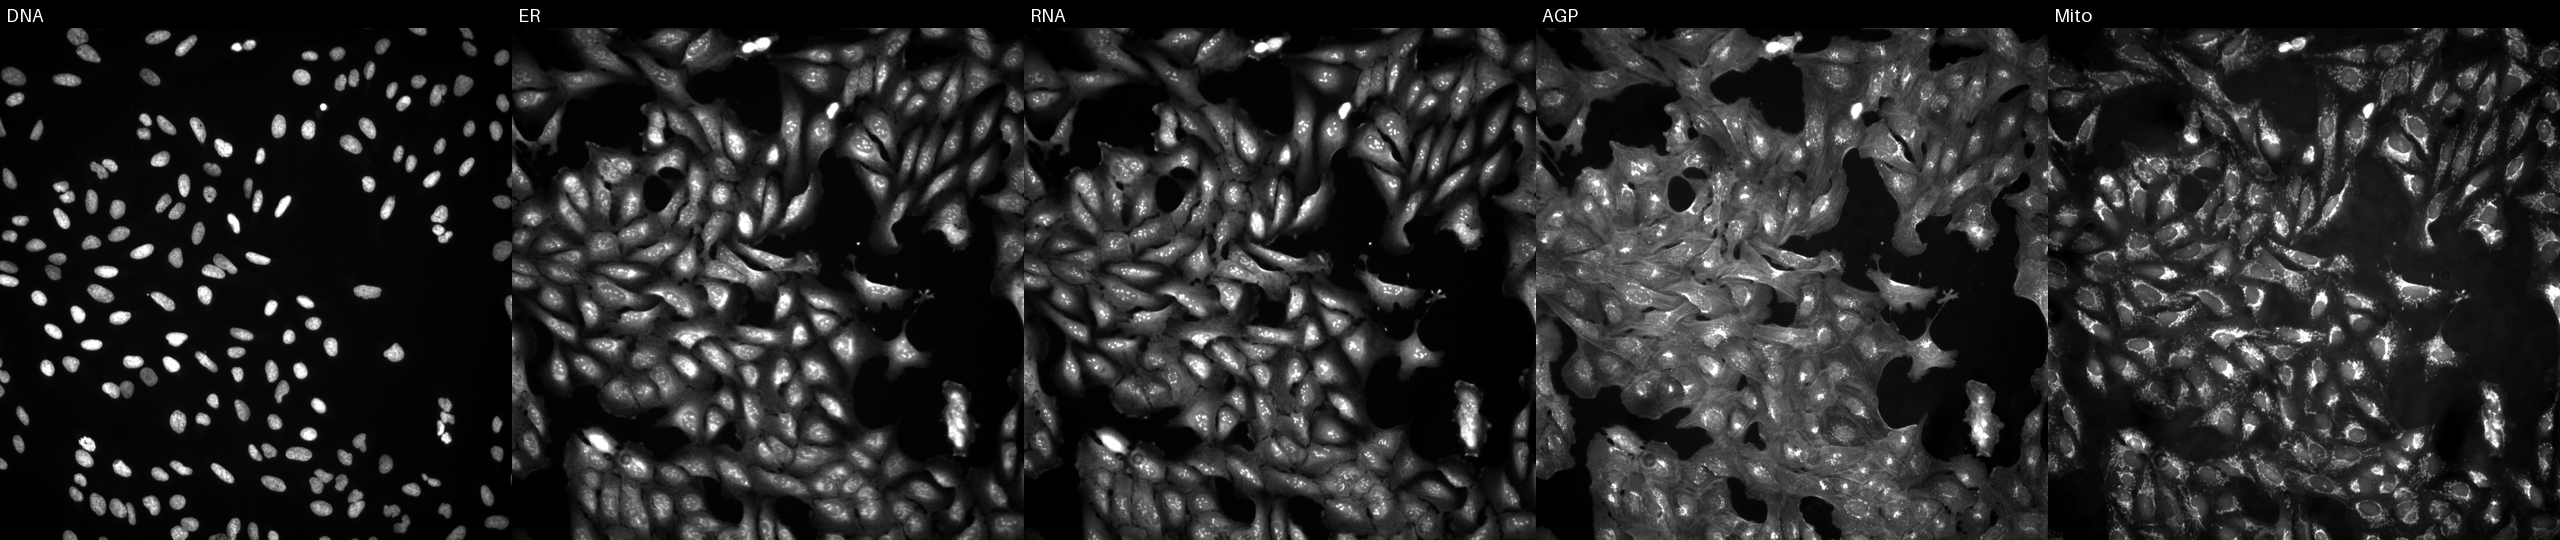
High-content fluorescence microscopy (Cell Painting). Cell line: U2OS. Perturbation: untreated (empty-well control). From left to right: DNA, ER, RNA, AGP, and Mito. Source 4, plate BR00123946, well L14.